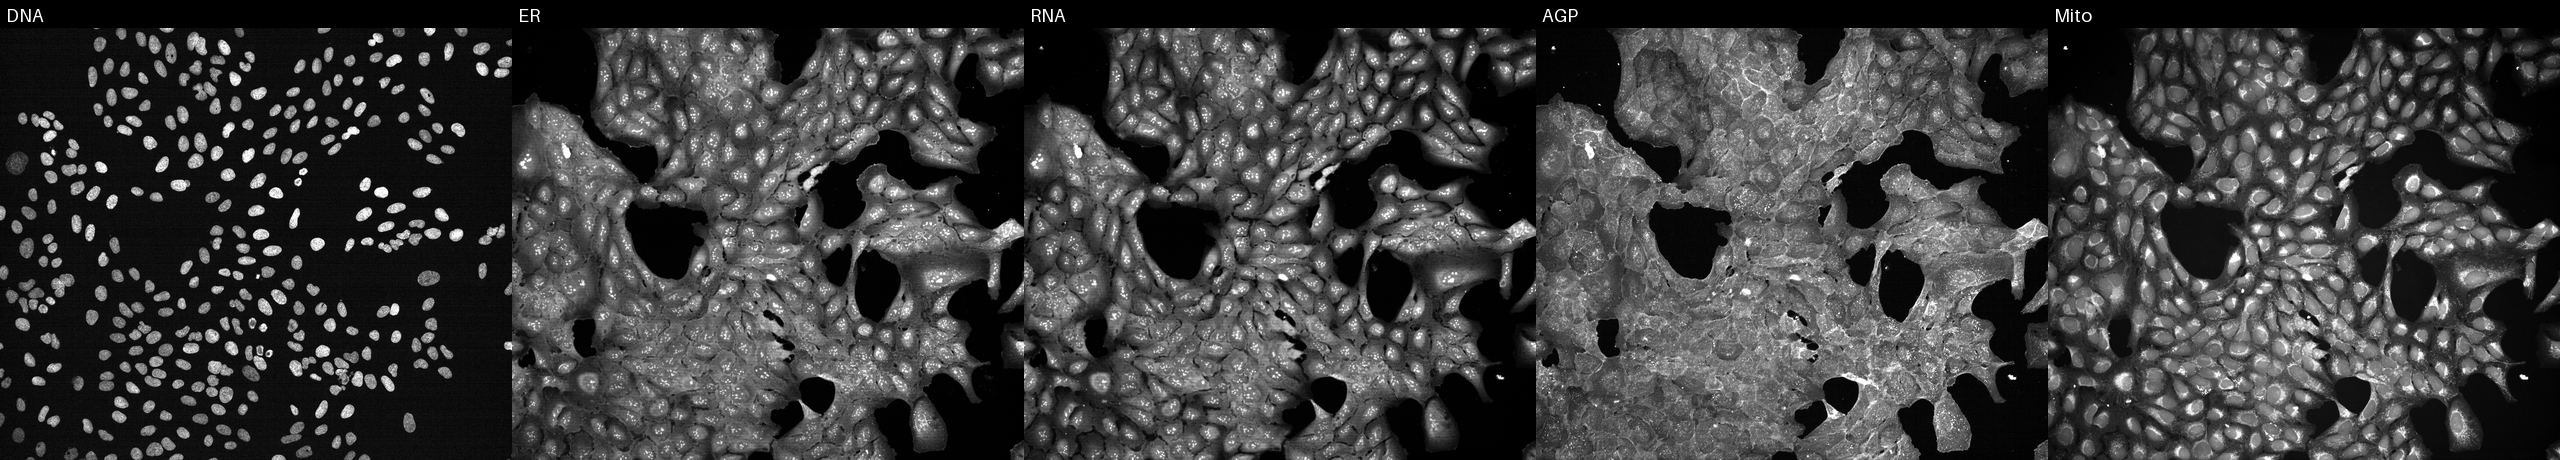
JUMP Cell Painting — TARGET2 plate. U2OS cells treated with a small-molecule compound (InChIKey ROBYKNONIPZMTK-UHFFFAOYSA-N) (JUMP id JCP2022_079617). Channels (left→right): DNA, ER, RNA, AGP, and Mito. Source 7, plate CP2-SC1-25, well B05.